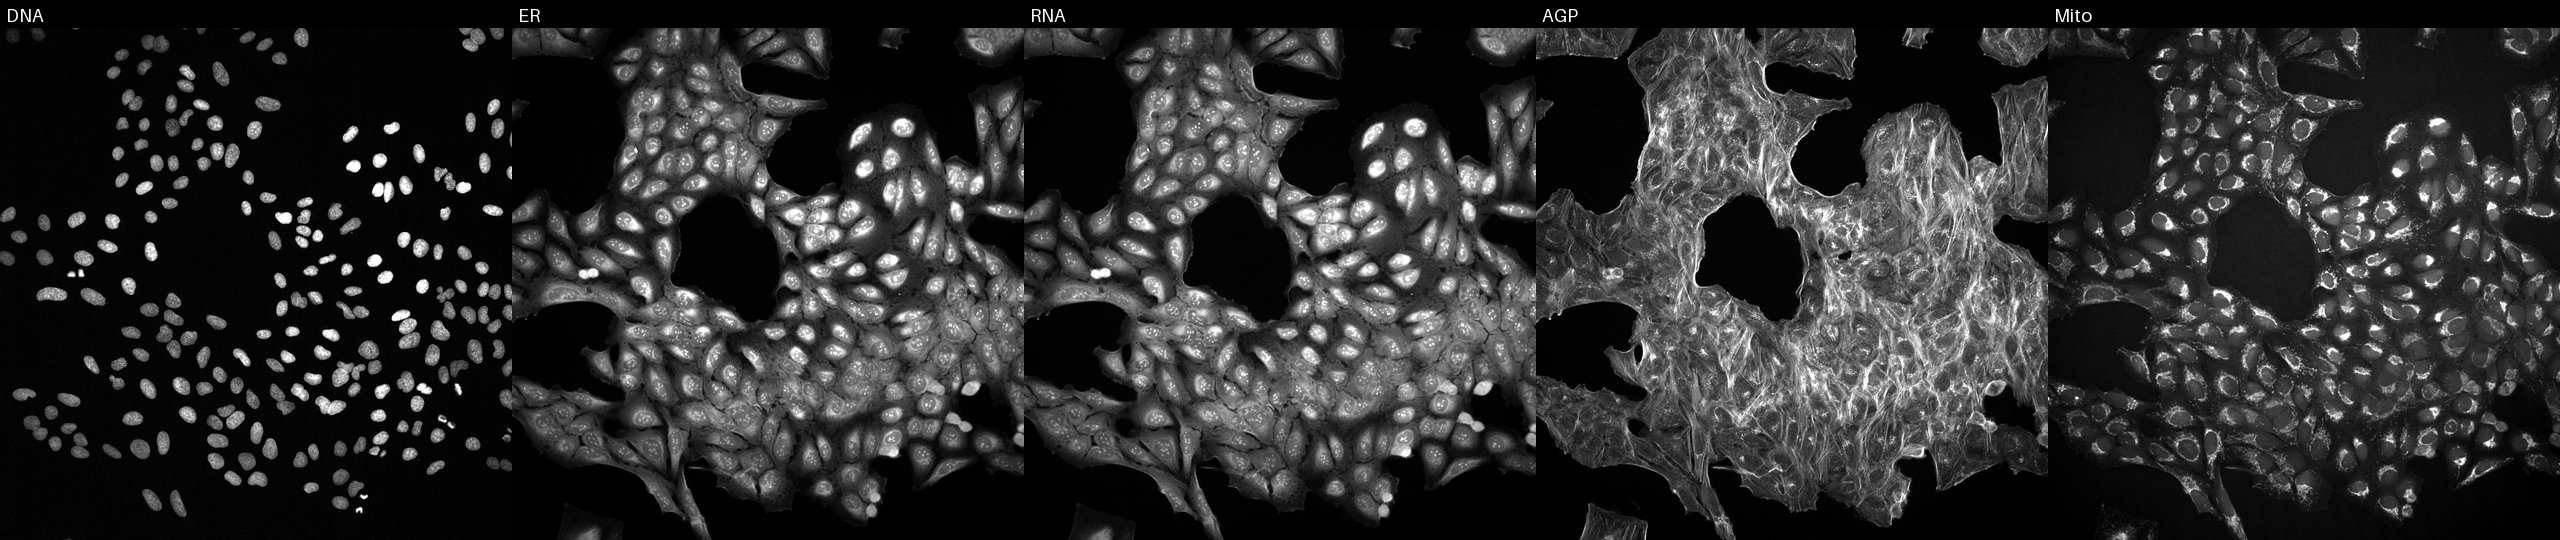
Five-channel Cell Painting image of U2OS cells with an unidentified perturbation (not annotated in JUMP metadata). The five panels, left to right, show DNA (nuclei); ER (endoplasmic reticulum); RNA (nucleoli and cytoplasmic RNA); AGP (actin cytoskeleton, Golgi, and plasma membrane); Mito (mitochondria).